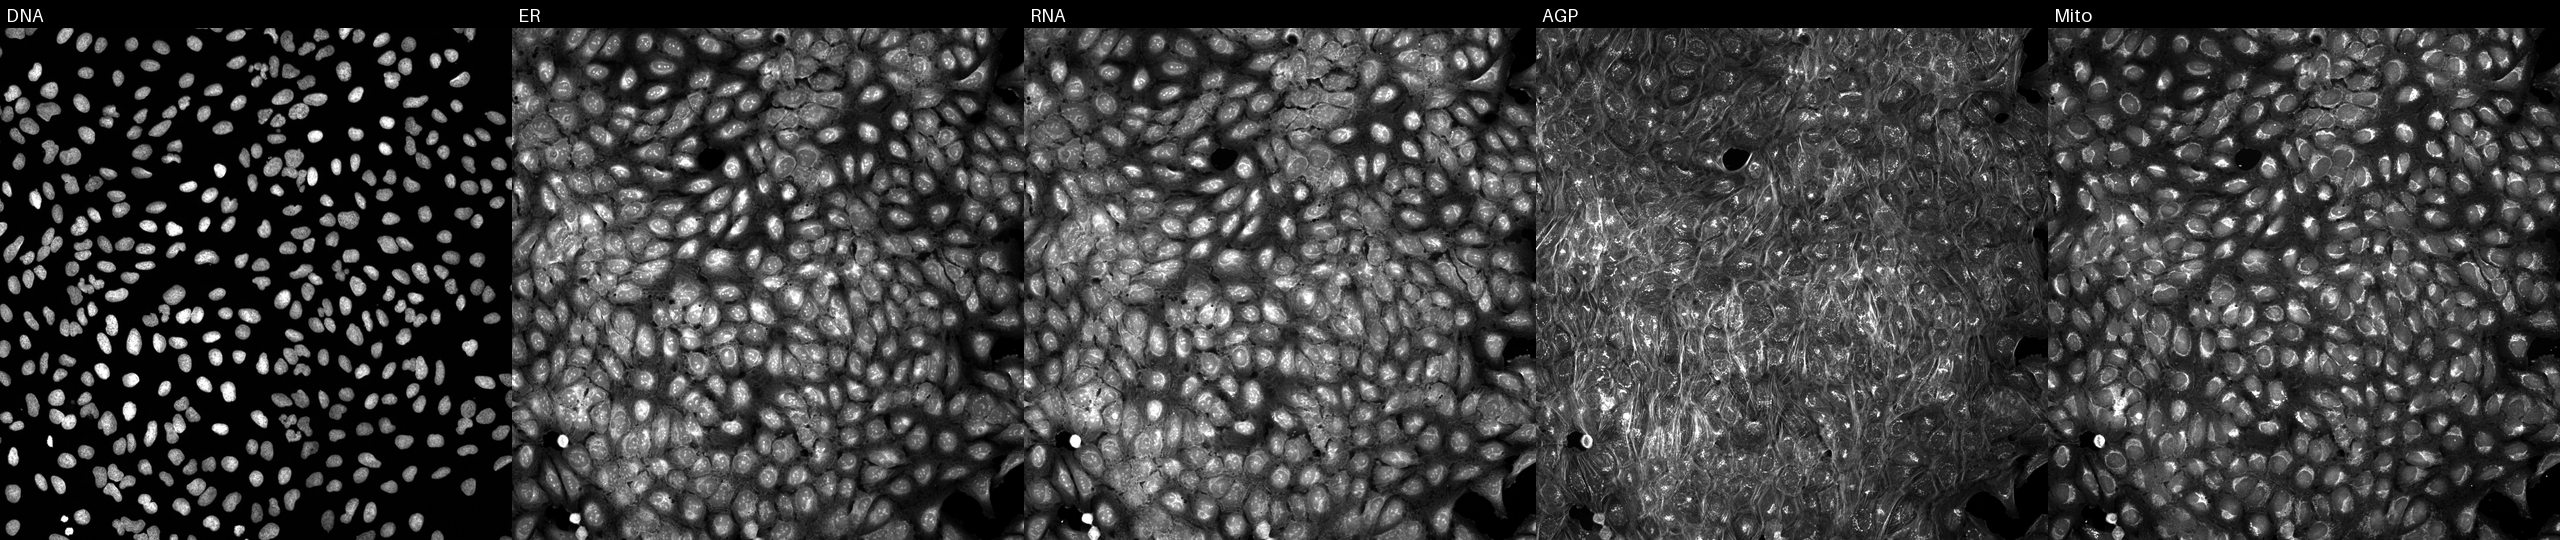
JUMP Cell Painting — COMPOUND plate. U2OS cells perturbed with a small-molecule compound (InChIKey YJVHLJNHJGGWQR-UHFFFAOYSA-N). Channels (left→right): DNA (nuclei); ER (endoplasmic reticulum); RNA (nucleoli and cytoplasmic RNA); AGP (actin cytoskeleton, Golgi, and plasma membrane); Mito (mitochondria). Source 5, plate APTJUM106, well D05.